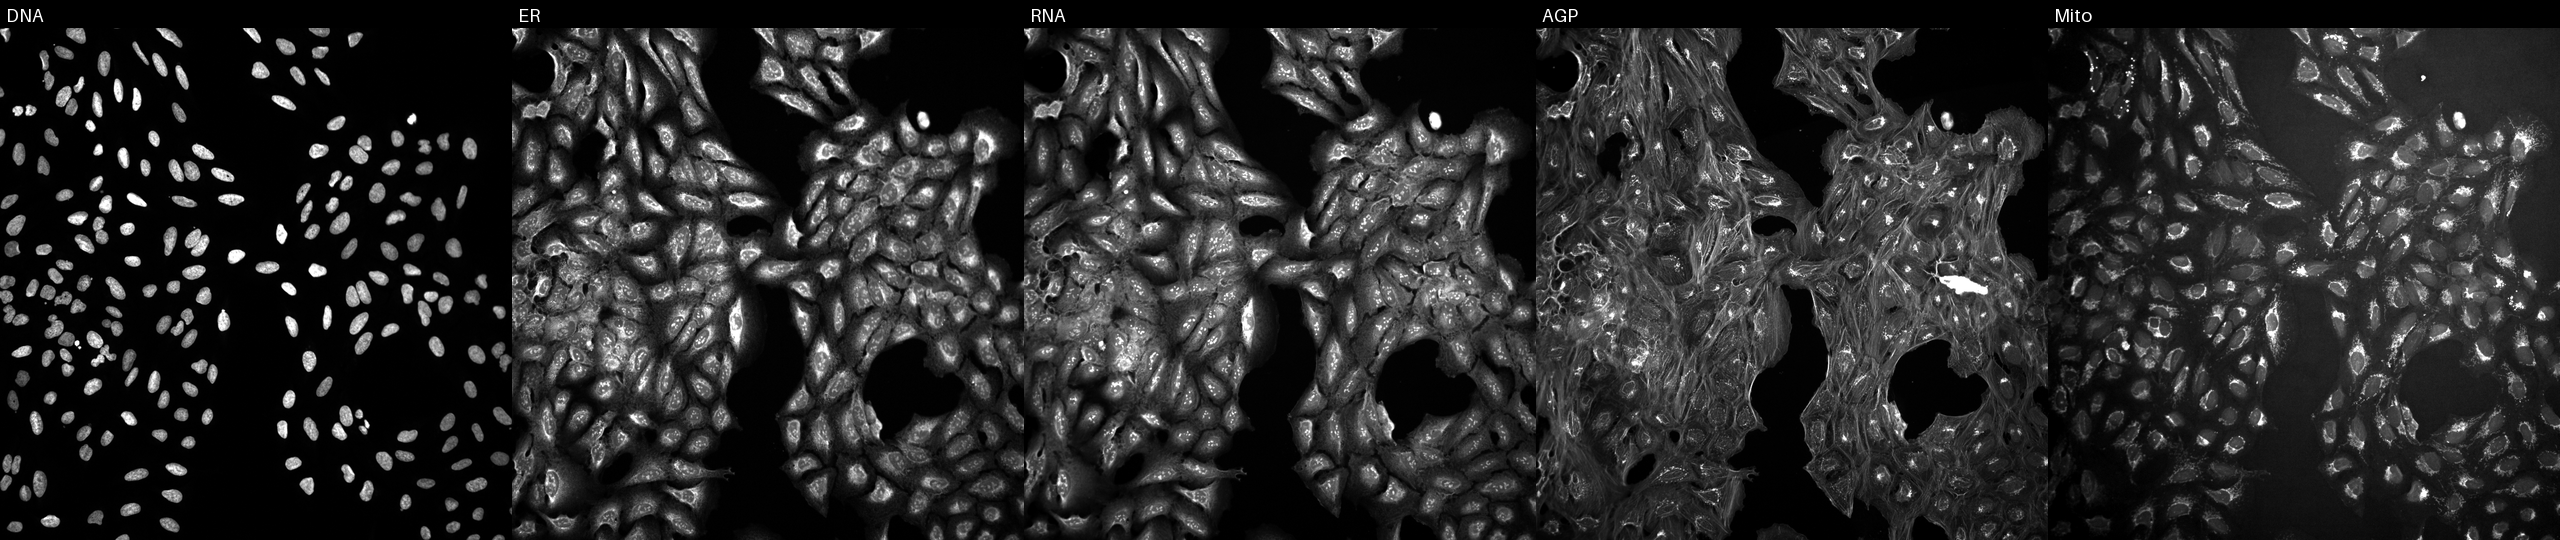
JUMP Cell Painting — COMPOUND plate. U2OS cells exposed to DMSO alone as a negative control. From left to right: Hoechst 33342, concanavalin A, SYTO 14, phalloidin and WGA, MitoTracker. Source 10, plate Dest210531-152324, well D23.